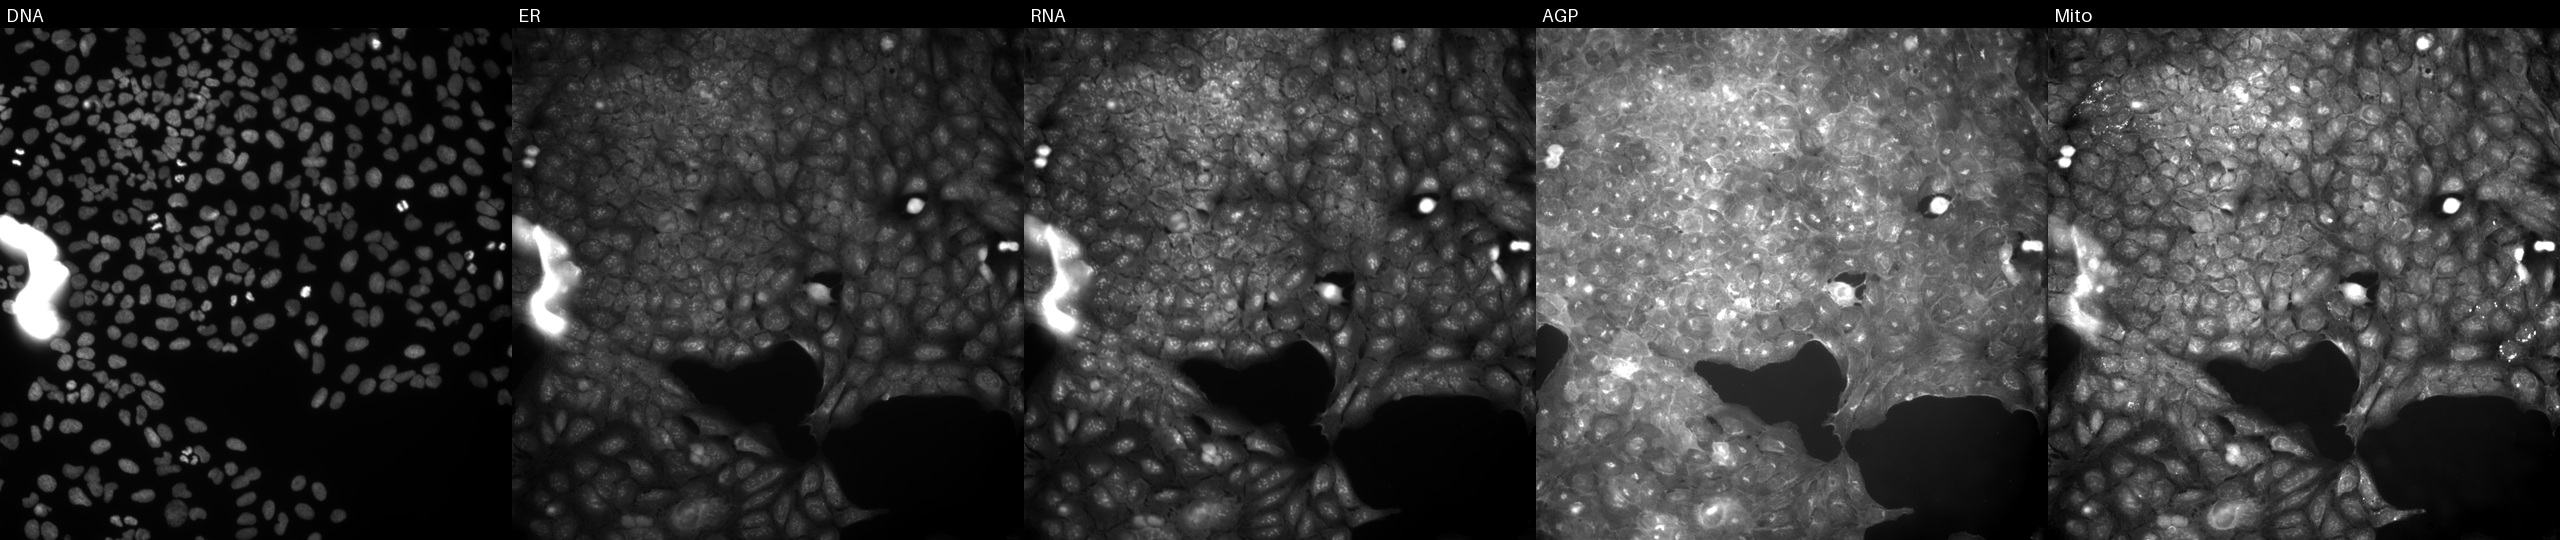
The five panels, left to right, show DNA, ER, RNA, AGP, and Mito. U2OS osteosarcoma cells exposed to DMSO alone as a negative control (JUMP id JCP2022_033924). Cell Painting assay, JUMP-CP dataset.